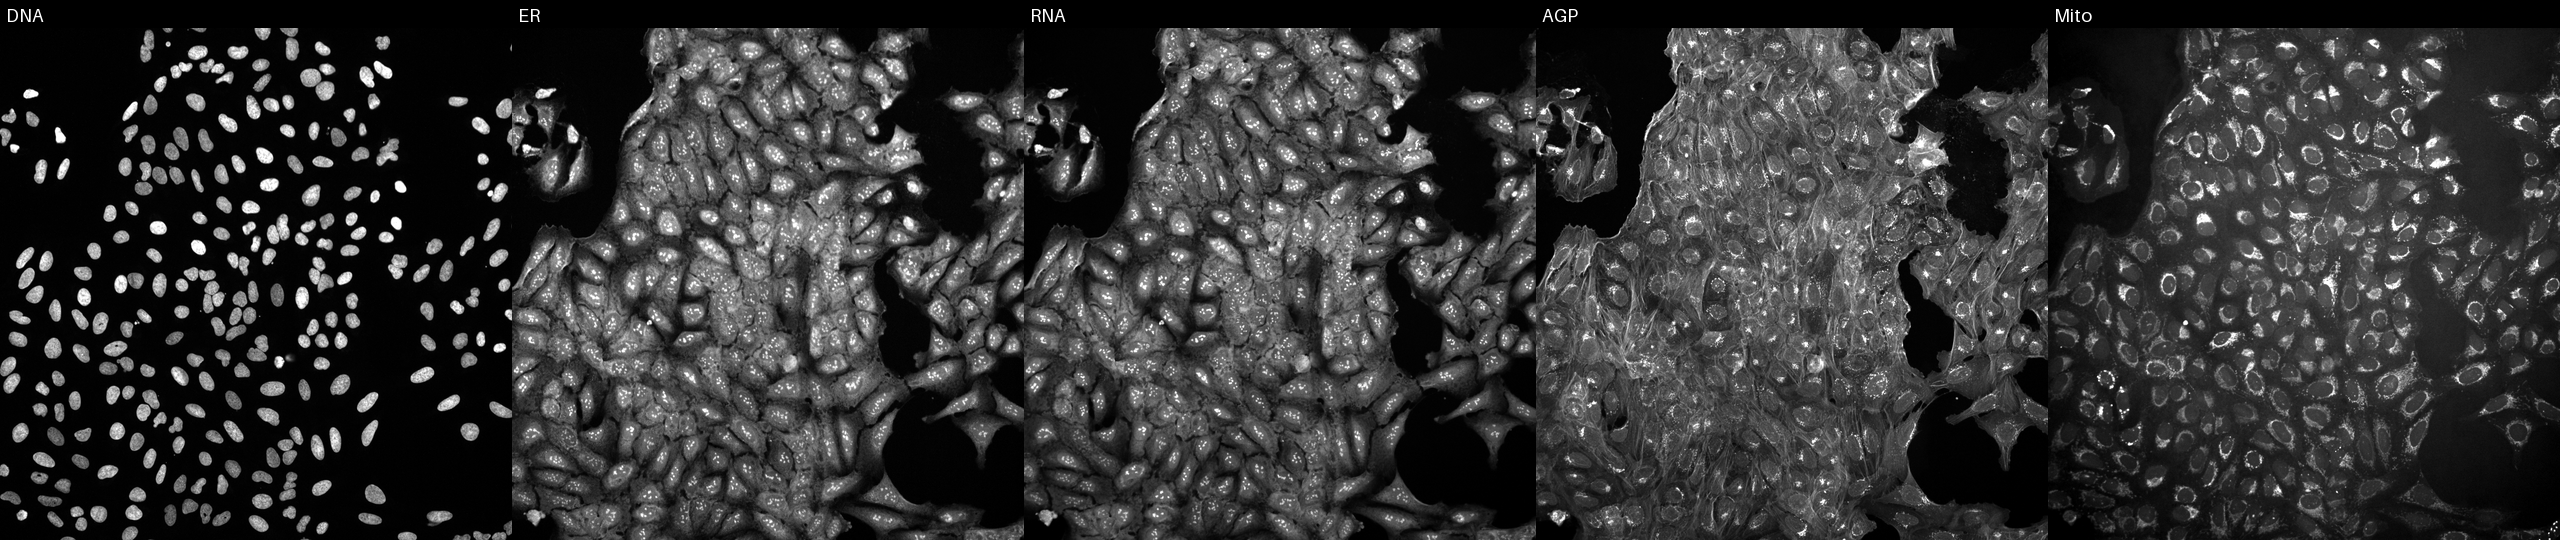
U2OS cells, Cell Painting assay, treated with a small-molecule compound (JUMP id JCP2022_114286). From left to right: DNA (nuclei); ER (endoplasmic reticulum); RNA (nucleoli and cytoplasmic RNA); AGP (actin cytoskeleton, Golgi, and plasma membrane); Mito (mitochondria). Each panel is percentile-stretched 16-bit fluorescence. Source 10, plate Dest210531-152149, well D07.